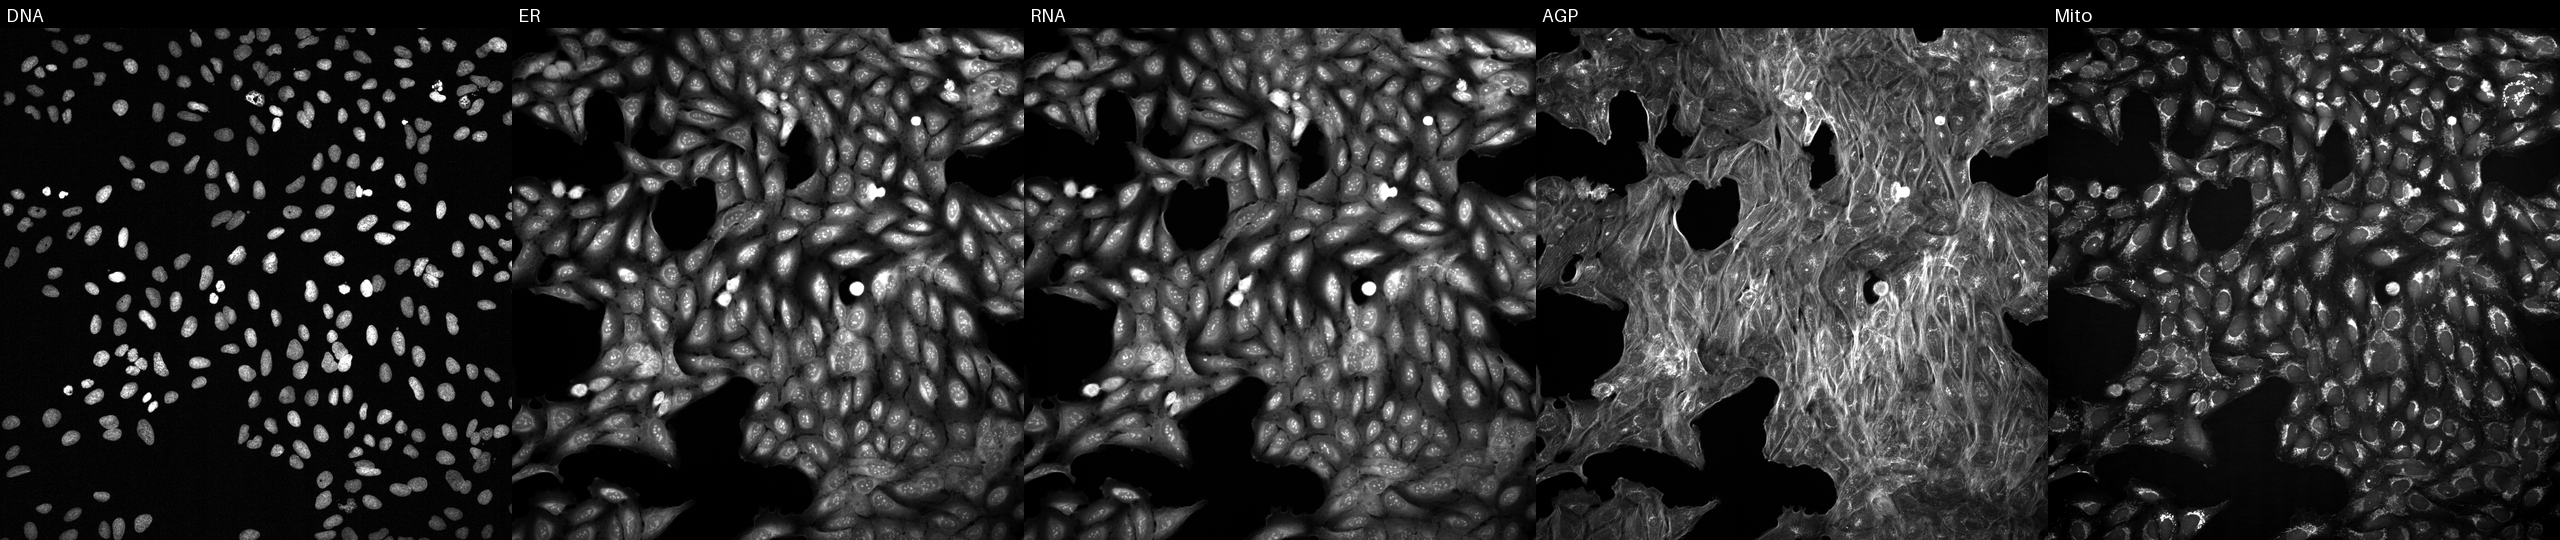
Five-channel Cell Painting image of U2OS cells perturbed with a small-molecule compound (InChIKey WKZXBIPDYYJOET-UHFFFAOYSA-N) (JUMP id JCP2022_099457). The five panels, left to right, show Hoechst 33342, concanavalin A, SYTO 14, phalloidin and WGA, MitoTracker.